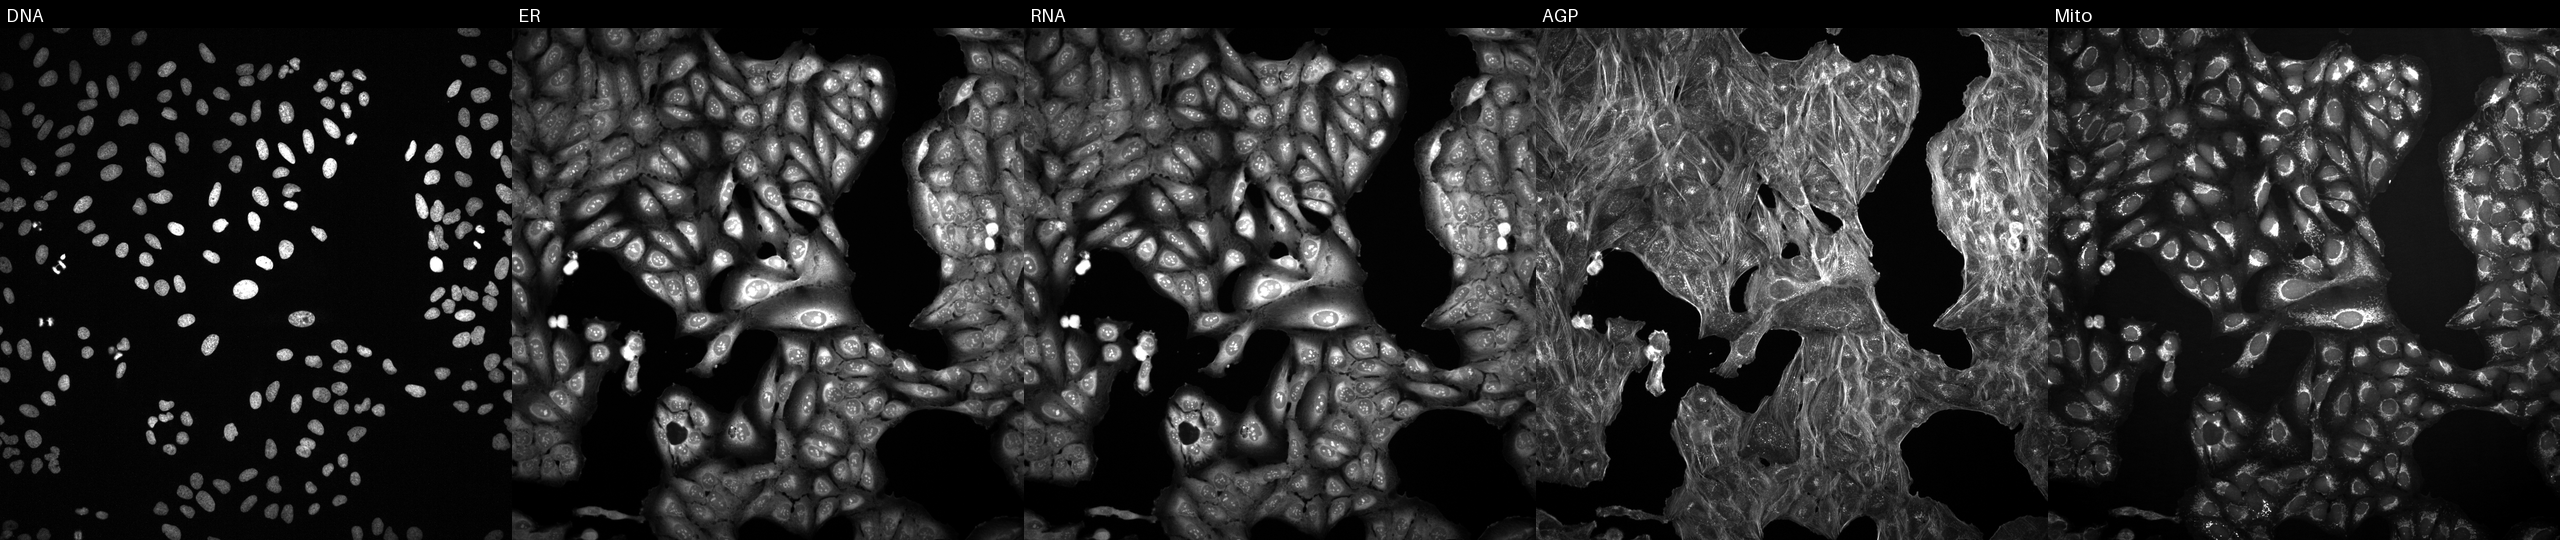
U2OS cells, Cell Painting assay, perturbed with a small-molecule compound (InChIKey LXANPKRCLVQAOG-UHFFFAOYSA-N) (JUMP id JCP2022_052259). Channels (left→right): Hoechst 33342, concanavalin A, SYTO 14, phalloidin and WGA, MitoTracker. Each panel is percentile-stretched 16-bit fluorescence.